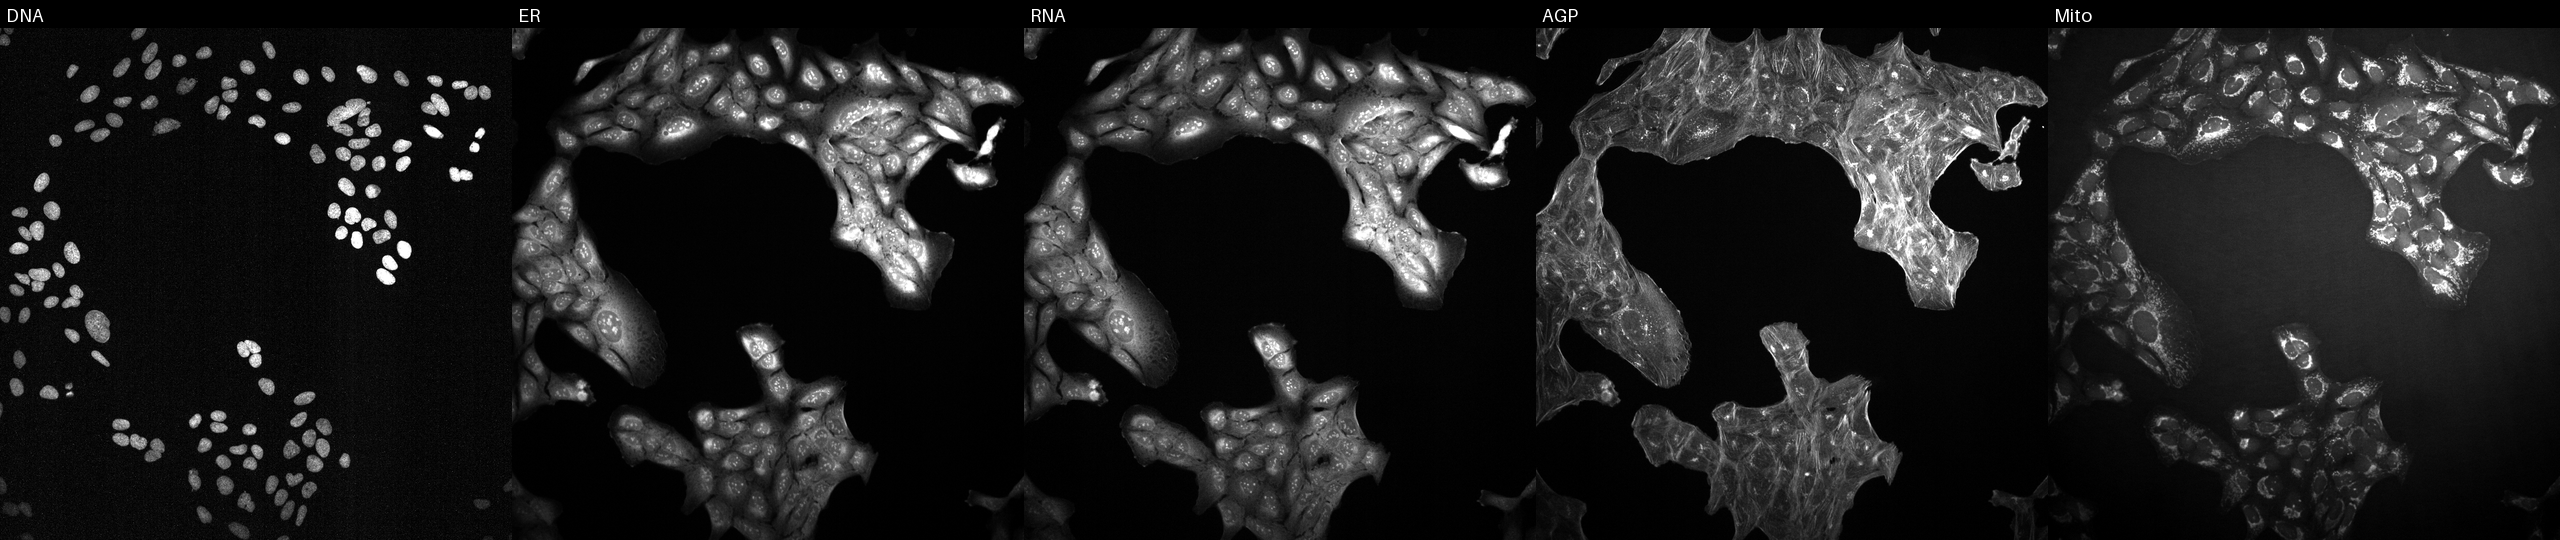
JUMP Cell Painting — TARGET2 plate. U2OS cells perturbed with a small-molecule compound [SMILES: OCC(O)c1oc(O)c(O)c1O]. The five panels, left to right, show Hoechst 33342, concanavalin A, SYTO 14, phalloidin and WGA, MitoTracker.